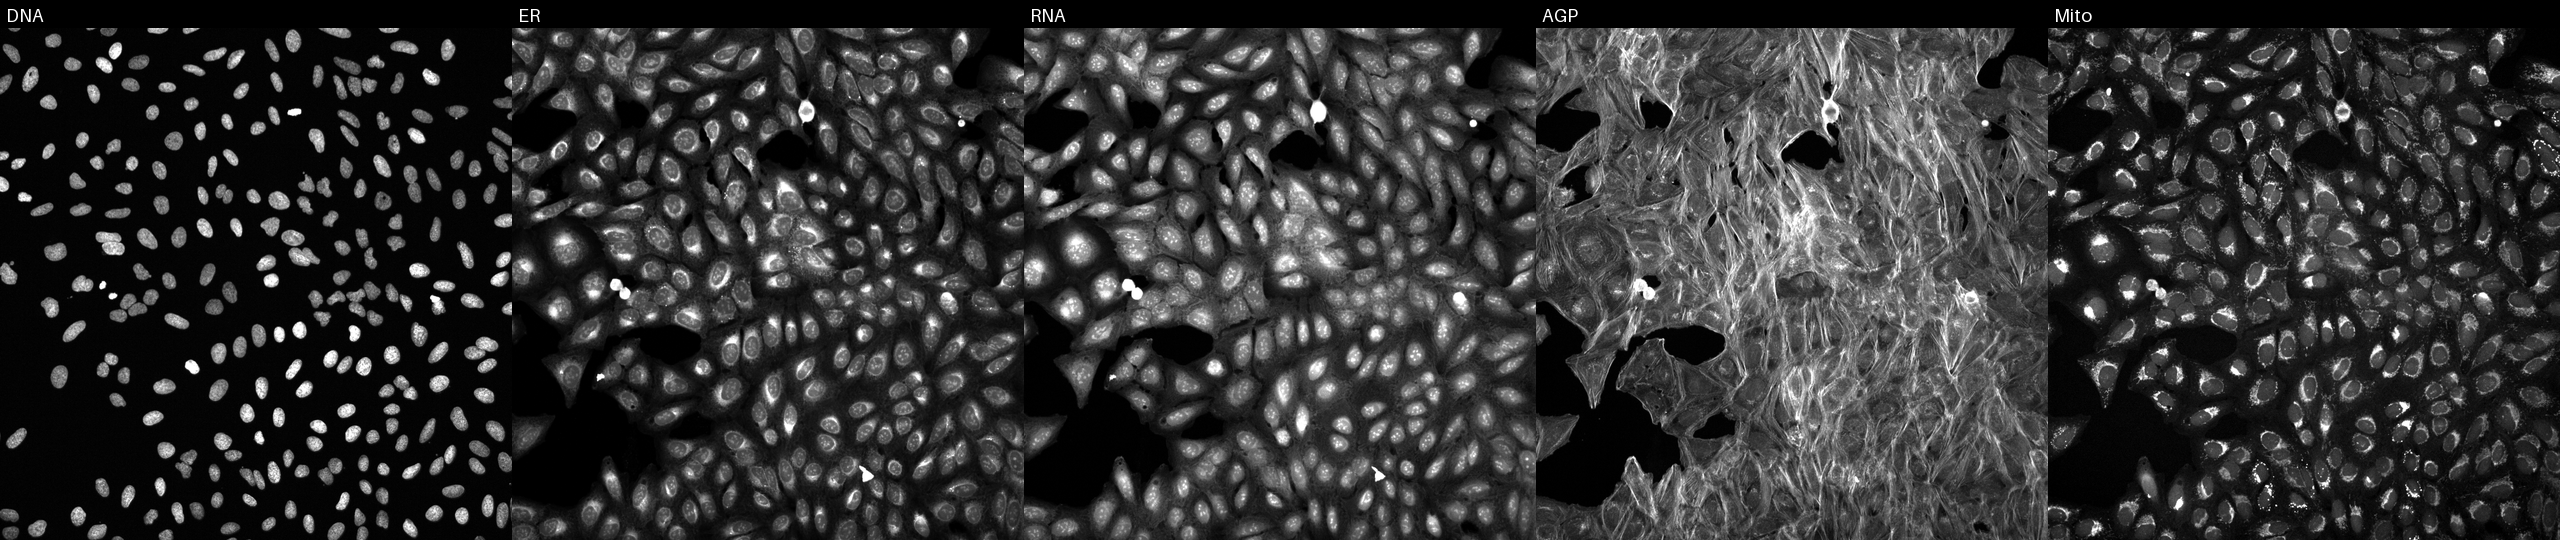
Five-channel Cell Painting image of U2OS cells exposed to a small-molecule compound (InChIKey AAKOJKQMPSAJIG-UHFFFAOYSA-N) (JUMP id JCP2022_000090). Panels show, left to right, DNA (nuclei); ER (endoplasmic reticulum); RNA (nucleoli and cytoplasmic RNA); AGP (actin cytoskeleton, Golgi, and plasma membrane); Mito (mitochondria).